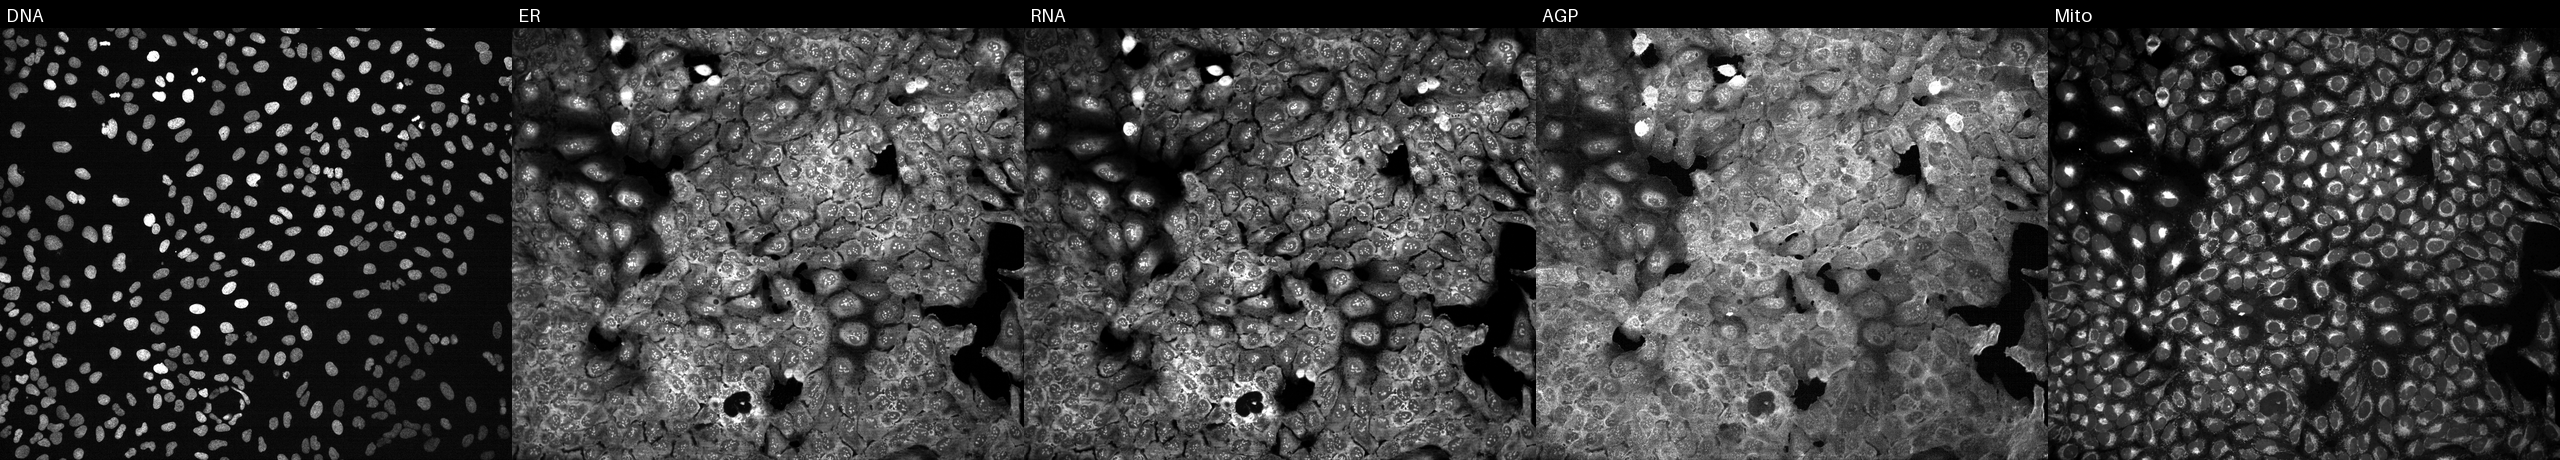
Five-channel Cell Painting image of U2OS cells CRISPR-edited to disrupt NOS3. From left to right: DNA, ER, RNA, AGP, and Mito. Source 13, plate CP-CC9-R3-02, well N18.